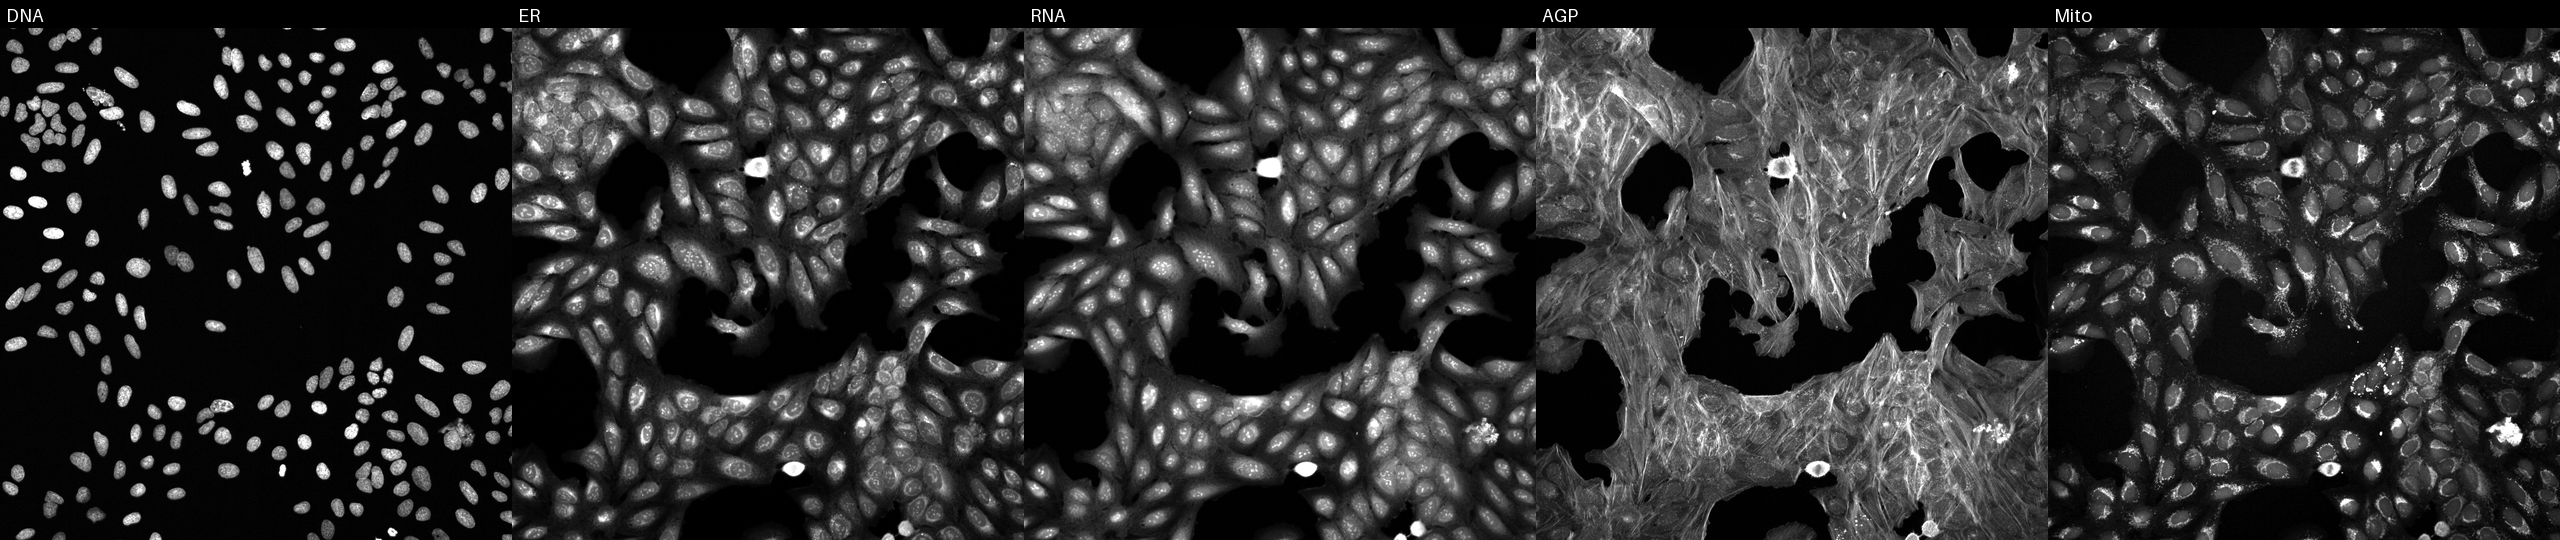
From left to right: DNA, ER, RNA, AGP, and Mito. U2OS osteosarcoma cells treated with a small-molecule compound (InChIKey PDMUULPVBYQBBK-UHFFFAOYSA-N) [SMILES: CCCCOc1cc(CC2CNC(=O)N2)ccc1OC]. Cell Painting assay, JUMP-CP dataset.